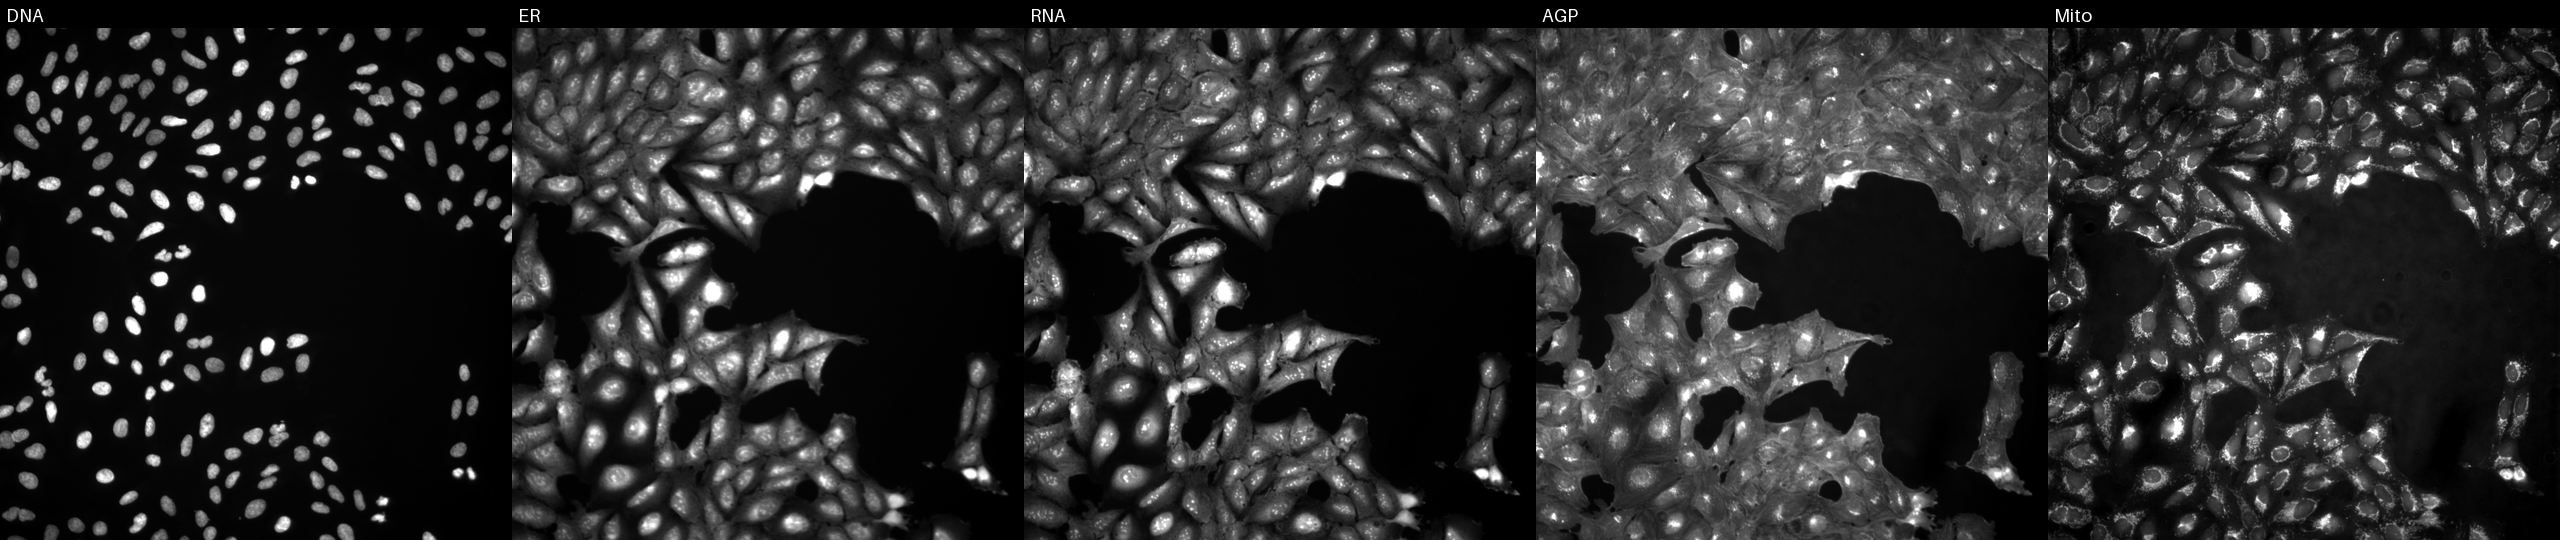
Panels show, left to right, DNA (nuclei); ER (endoplasmic reticulum); RNA (nucleoli and cytoplasmic RNA); AGP (actin cytoskeleton, Golgi, and plasma membrane); Mito (mitochondria). U2OS osteosarcoma cells in an empty control well (no perturbation) (JUMP id JCP2022_999999). Cell Painting assay, JUMP-CP dataset. Source 4, plate BR00123946, well A08.